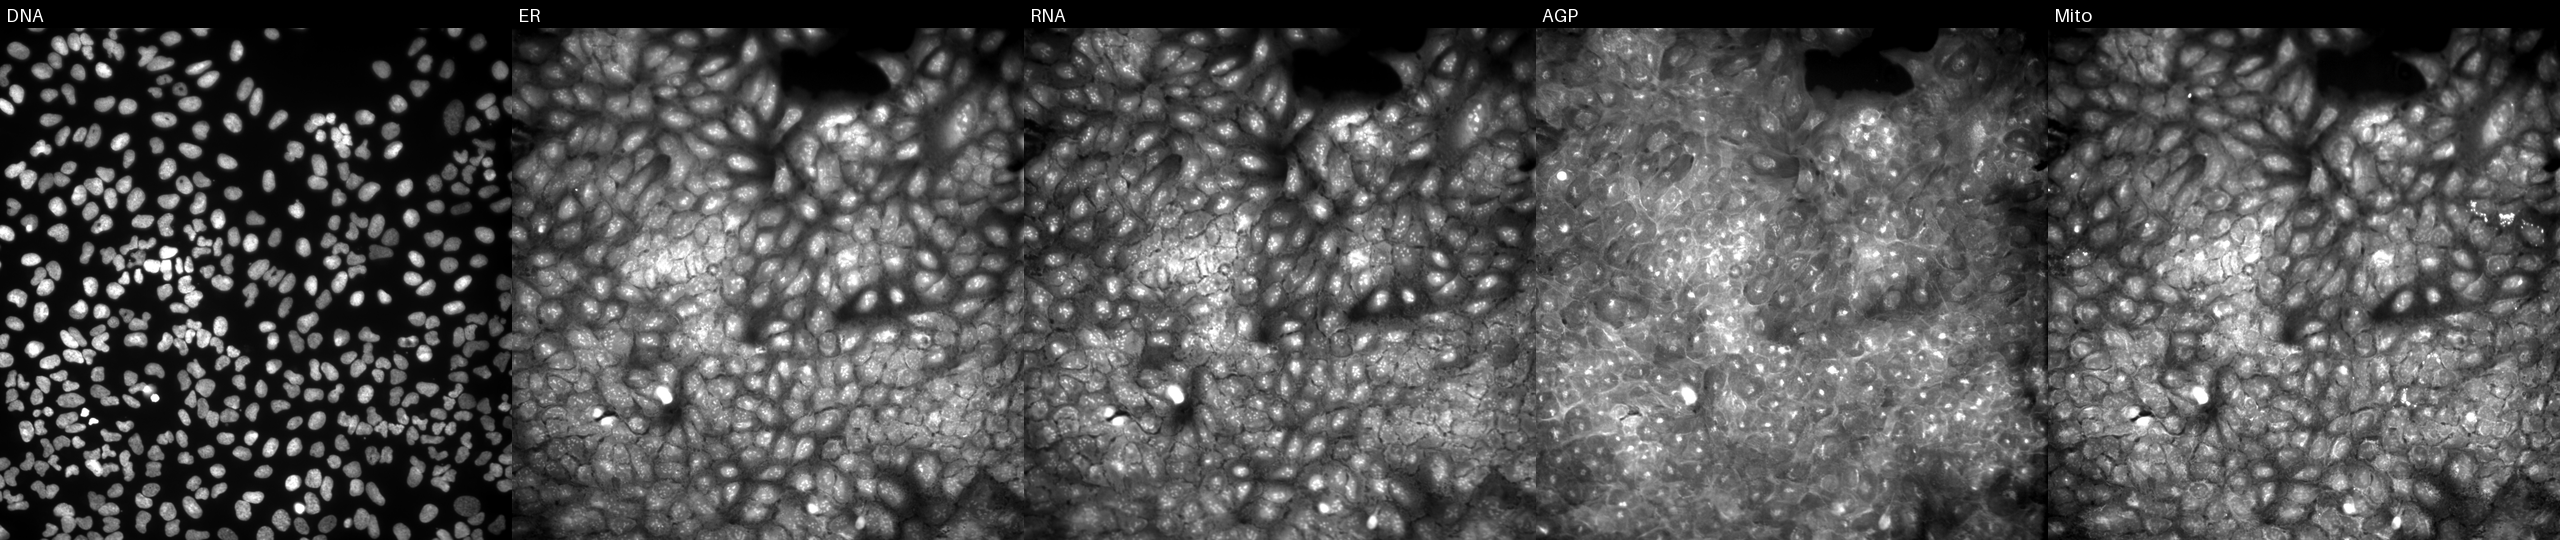
The five panels, left to right, show Hoechst 33342, concanavalin A, SYTO 14, phalloidin and WGA, MitoTracker. U2OS osteosarcoma cells exposed to DMSO alone as a negative control. Cell Painting assay, JUMP-CP dataset.